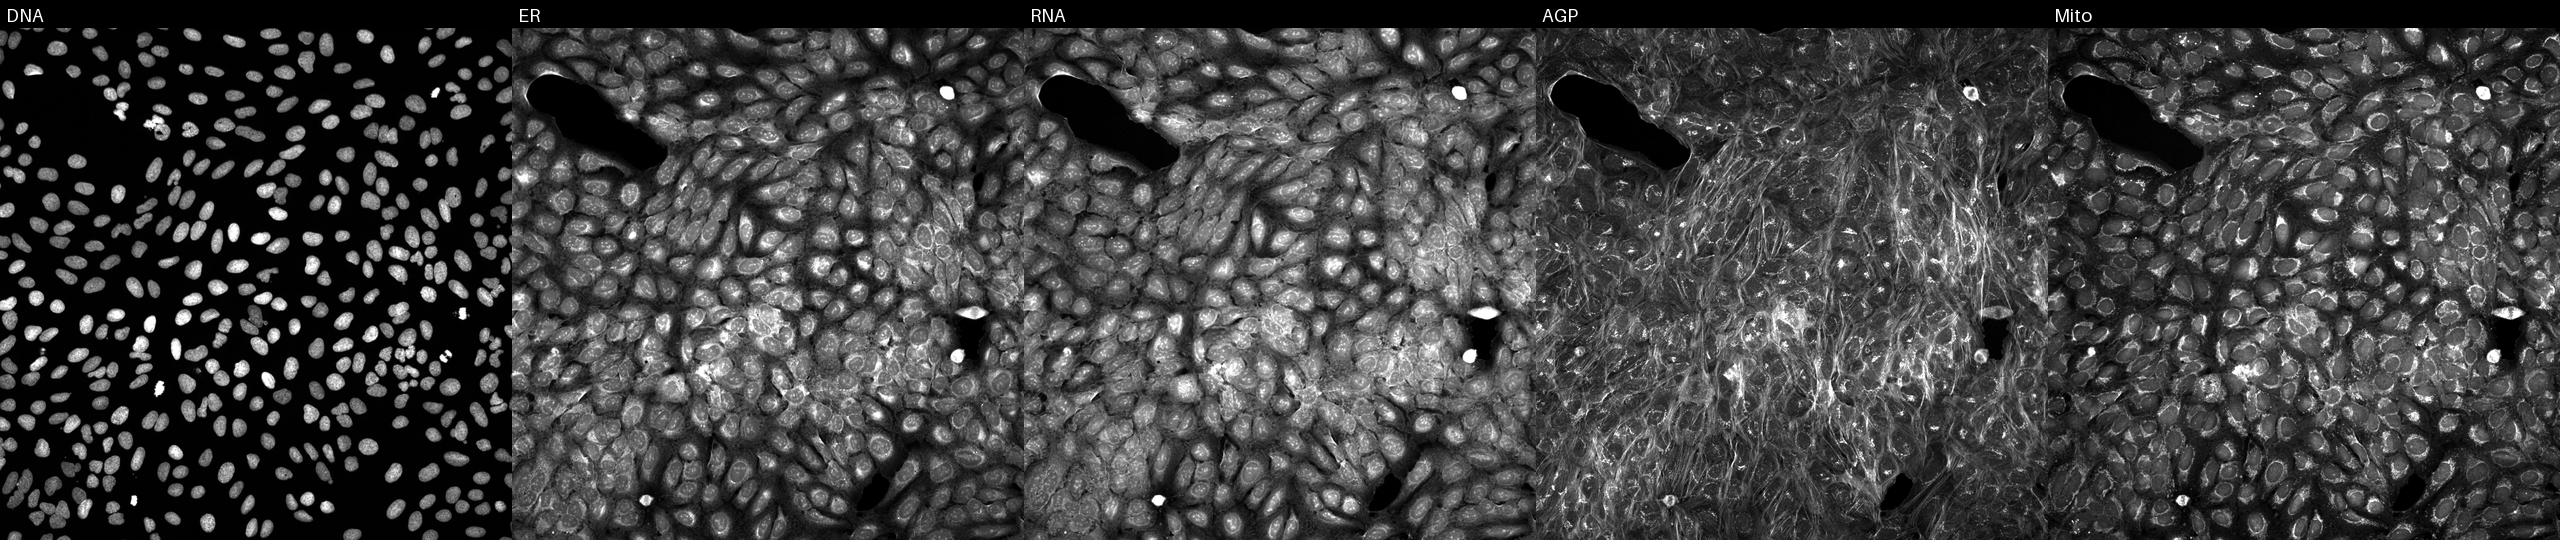
The five panels, left to right, show DNA, ER, RNA, AGP, and Mito. U2OS osteosarcoma cells treated with a small-molecule compound (InChIKey XDJCLCLBSGGNKS-UHFFFAOYSA-N) (JUMP id JCP2022_102936). Cell Painting assay, JUMP-CP dataset.